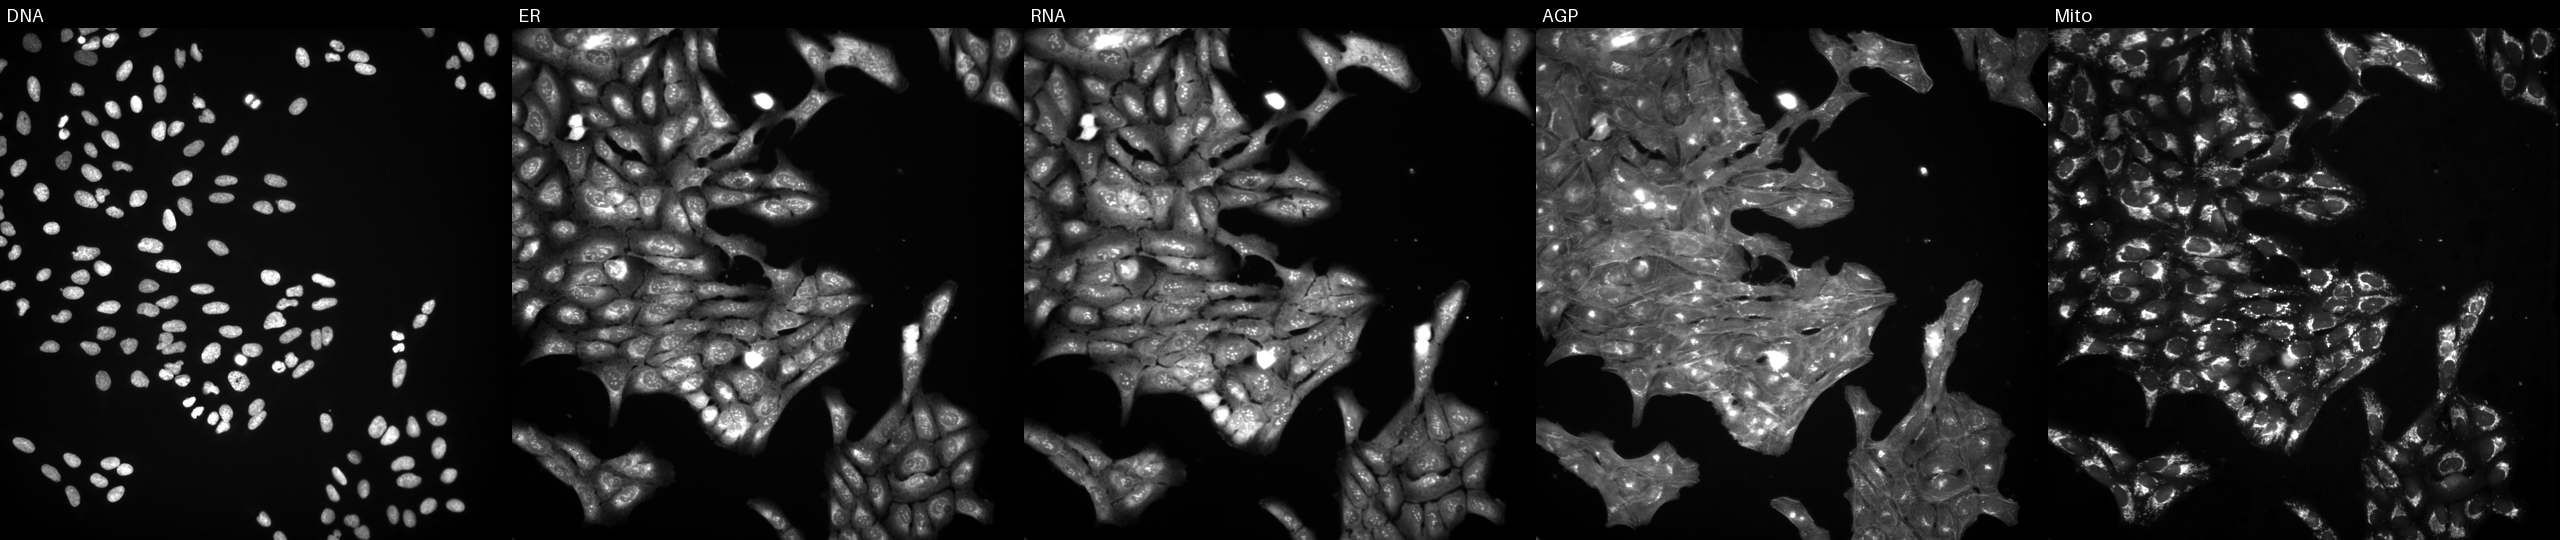
JUMP Cell Painting — COMPOUND plate. U2OS cells perturbed with a small-molecule compound (InChIKey BVOBTGNFTSKJMG-UHFFFAOYSA-N). Panels show, left to right, Hoechst 33342, concanavalin A, SYTO 14, phalloidin and WGA, MitoTracker.